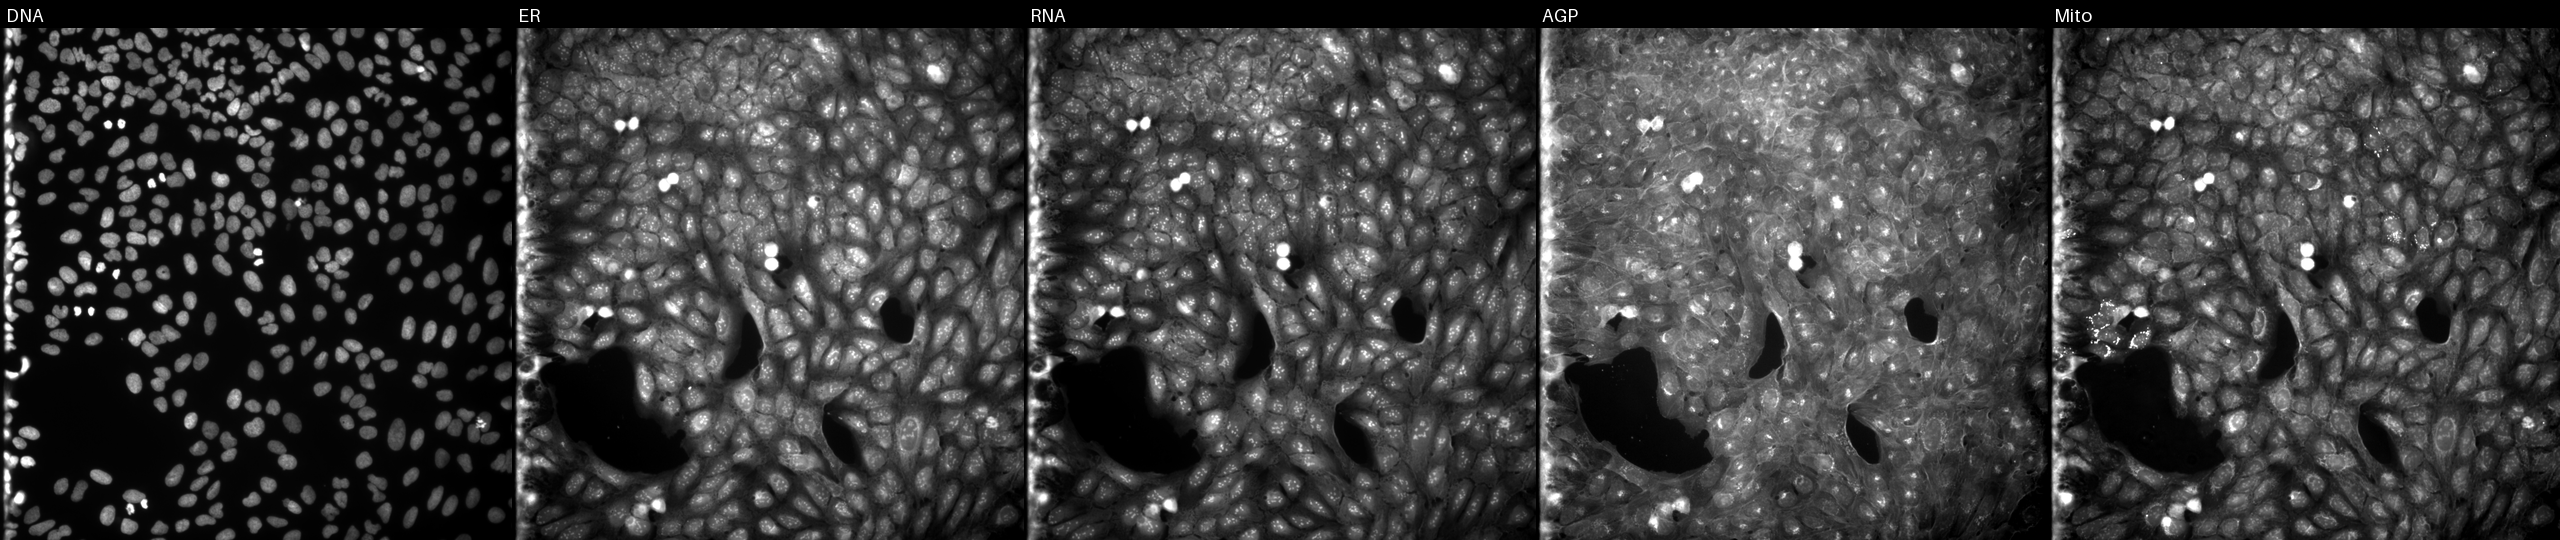
High-content fluorescence microscopy (Cell Painting). Cell line: U2OS. Perturbation: exposed to a small-molecule compound [SMILES: COc1ccc(-n2c(-c3ccccc3F)nc3ccccc3c2=O)cc1]. Channels (left→right): DNA, ER, RNA, AGP, and Mito. Source 9, plate GR00003381, well D16.